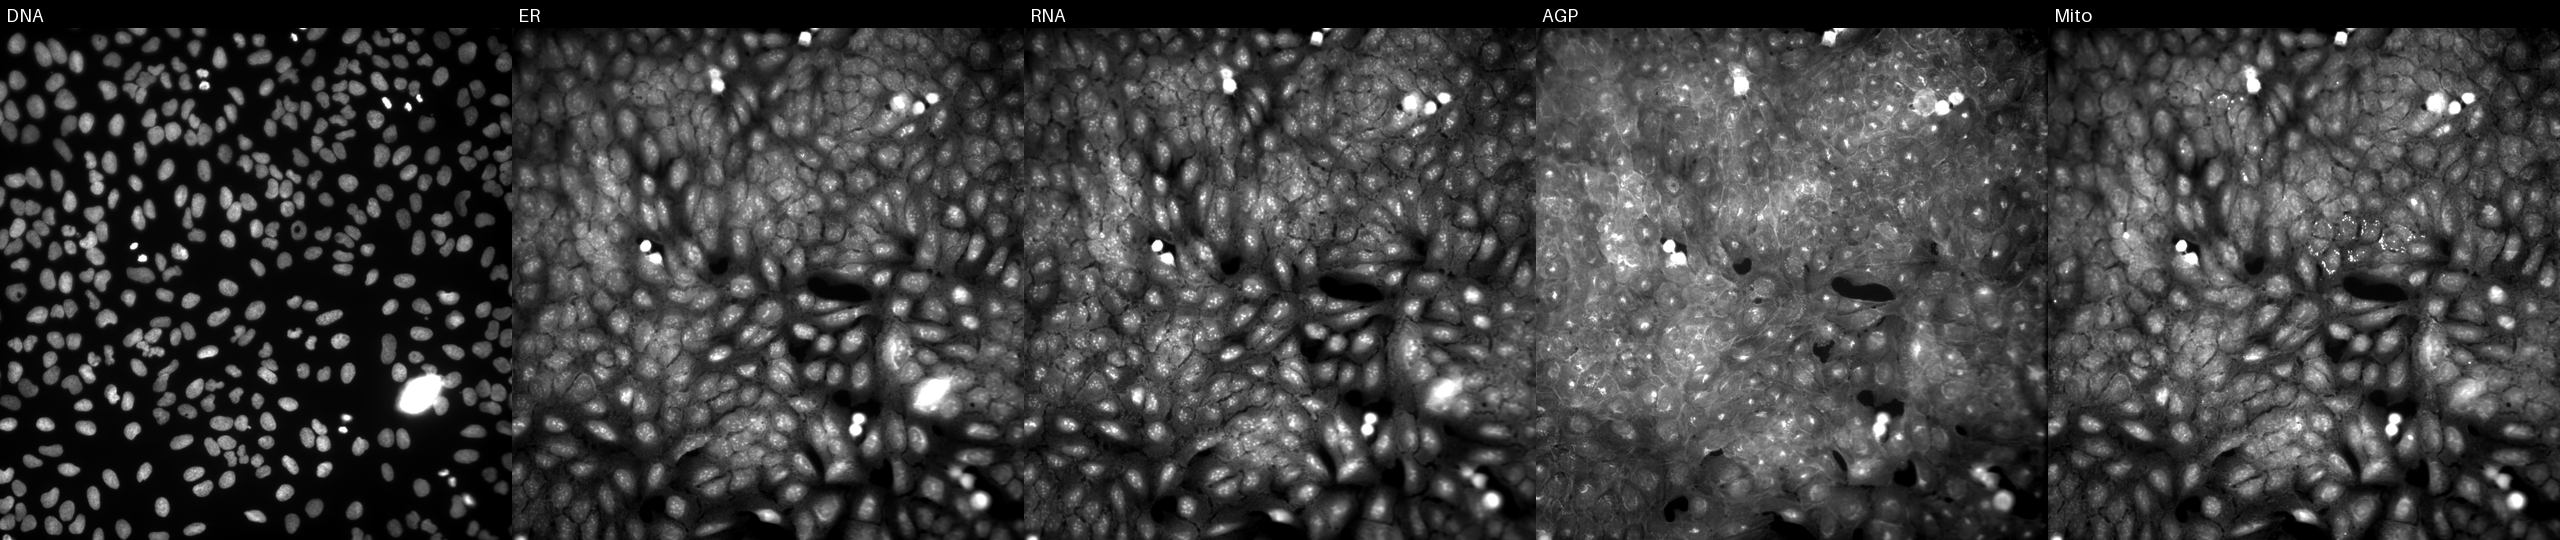
Five-channel Cell Painting image of U2OS cells treated with a small-molecule compound (JUMP id JCP2022_041121). From left to right: DNA (nuclei); ER (endoplasmic reticulum); RNA (nucleoli and cytoplasmic RNA); AGP (actin cytoskeleton, Golgi, and plasma membrane); Mito (mitochondria).